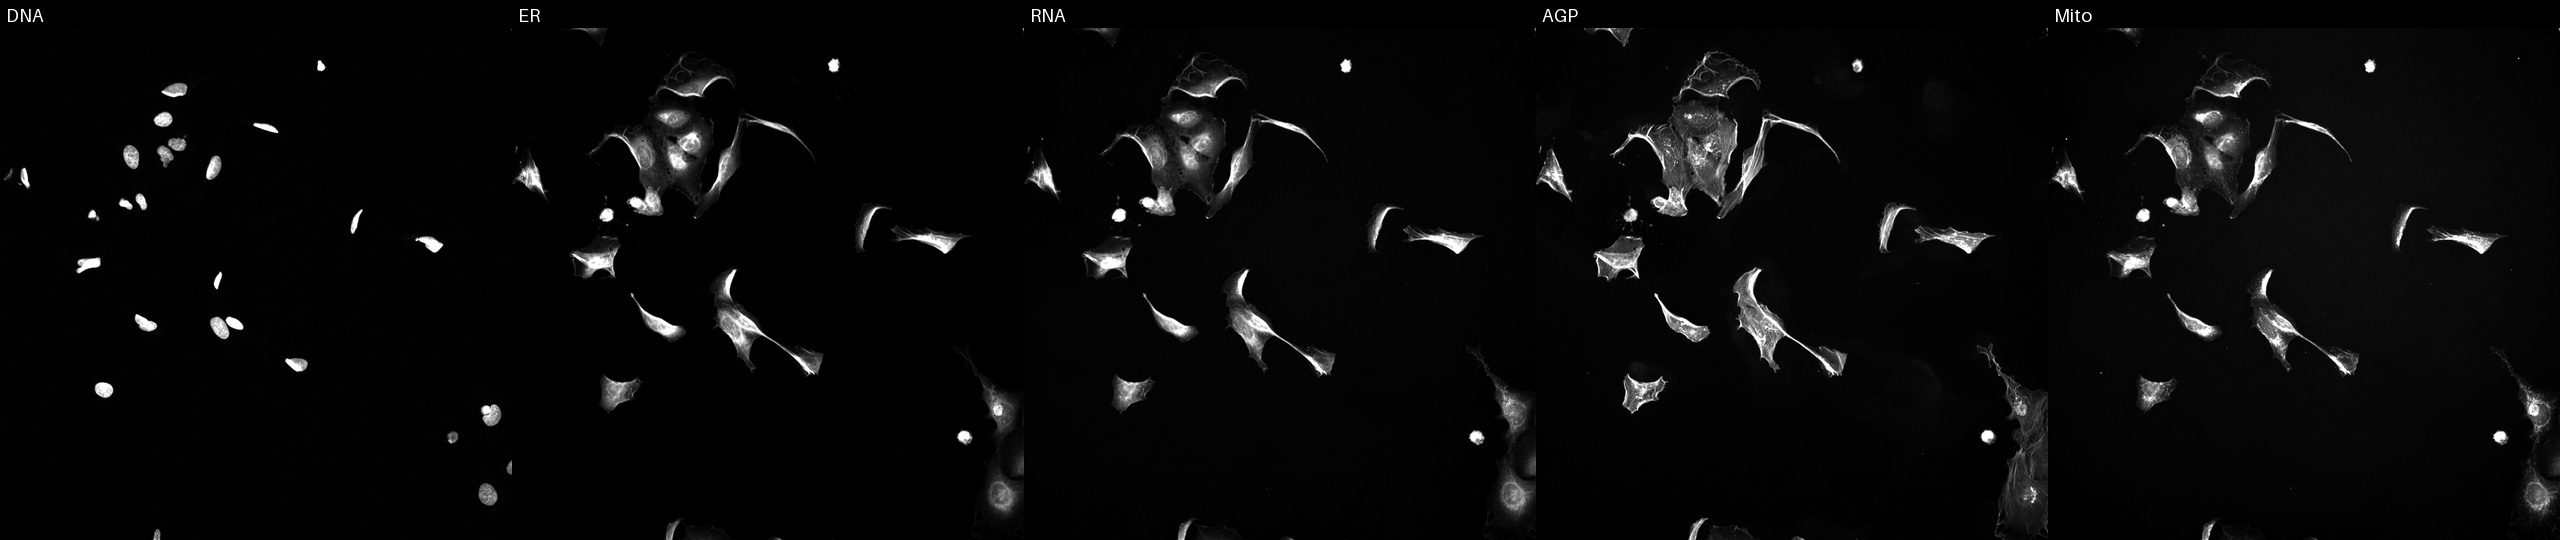
The five panels, left to right, show DNA (nuclei); ER (endoplasmic reticulum); RNA (nucleoli and cytoplasmic RNA); AGP (actin cytoskeleton, Golgi, and plasma membrane); Mito (mitochondria). U2OS osteosarcoma cells perturbed with a small-molecule compound (InChIKey HUXYBQXJVXOMKX-UHFFFAOYSA-N). Cell Painting assay, JUMP-CP dataset.